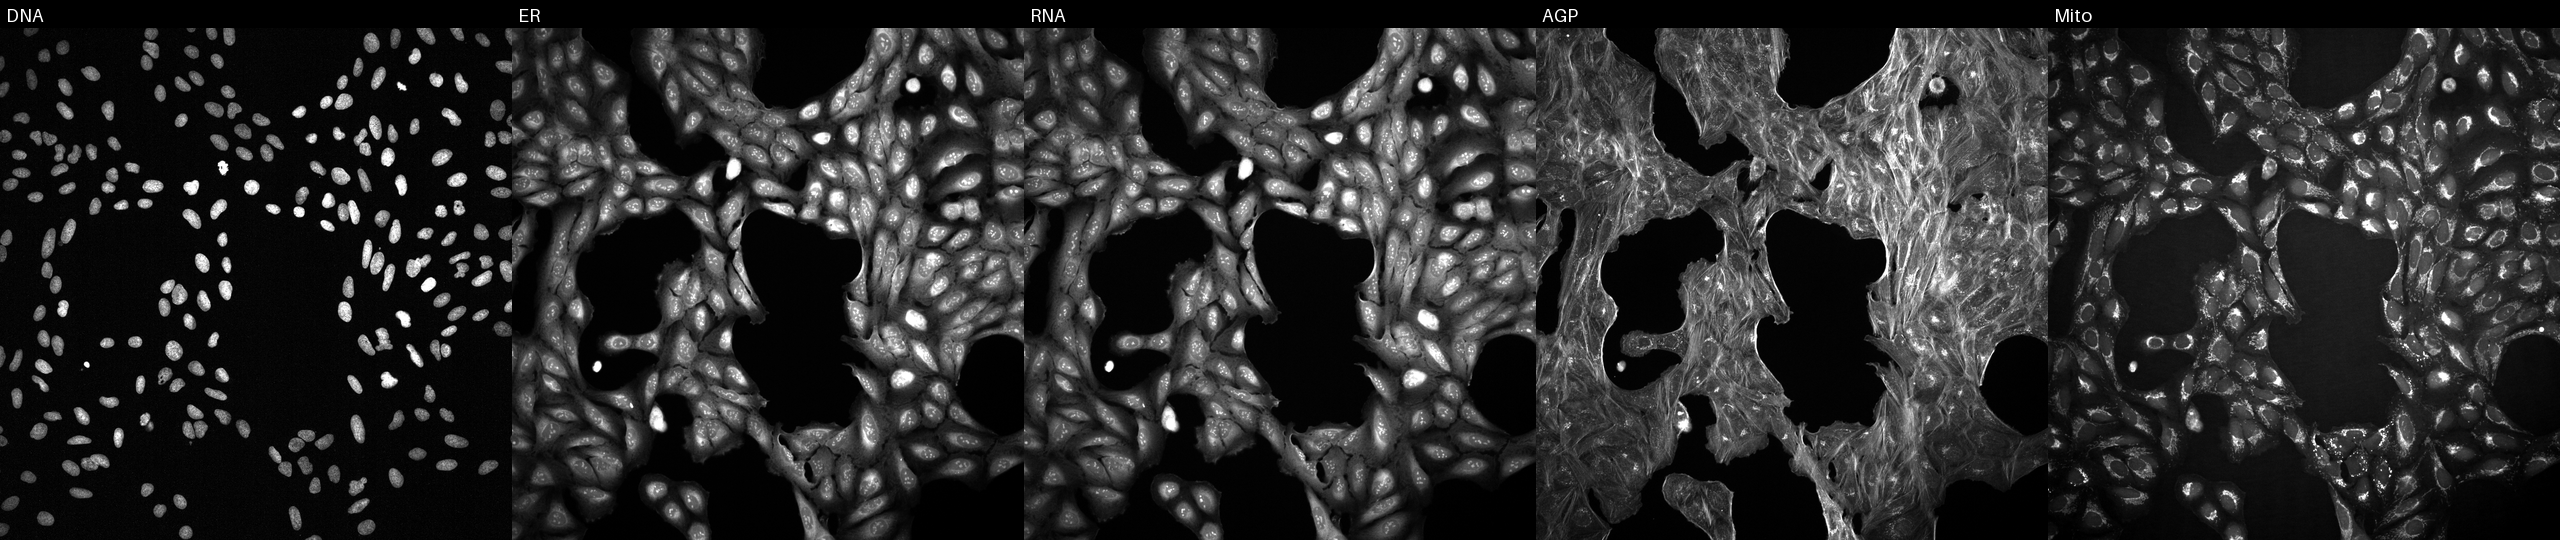
U2OS cells, Cell Painting assay, treated with DMSO vehicle only (negative control) (JUMP id JCP2022_033924). Channels (left→right): DNA, ER, RNA, AGP, and Mito. Each panel is percentile-stretched 16-bit fluorescence. Source 2, plate 1053600674, well D09.